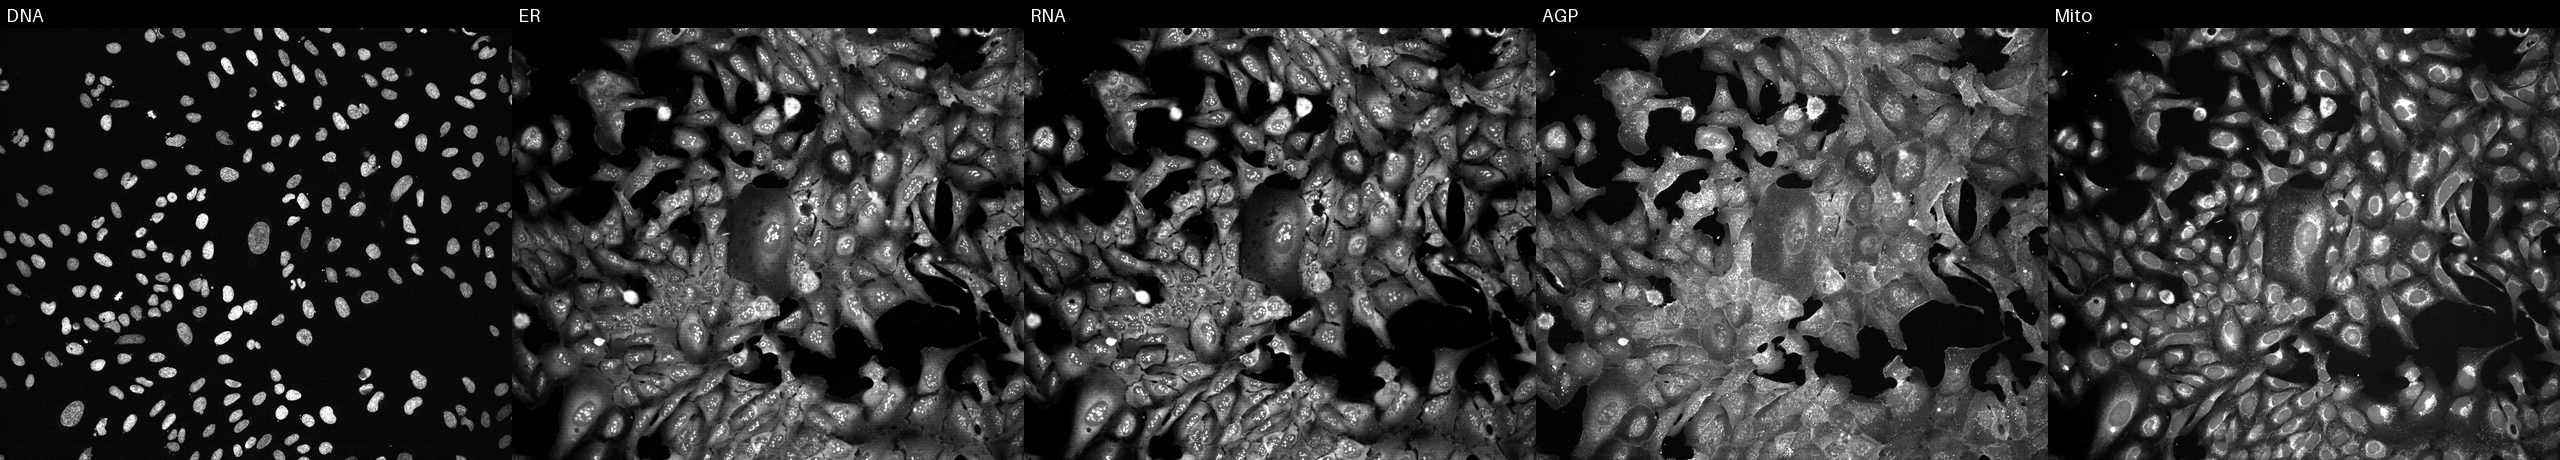
Five-channel Cell Painting image of U2OS cells CRISPR-edited to disrupt PABPC1 (JUMP id JCP2022_804874). Channels (left→right): Hoechst 33342, concanavalin A, SYTO 14, phalloidin and WGA, MitoTracker.